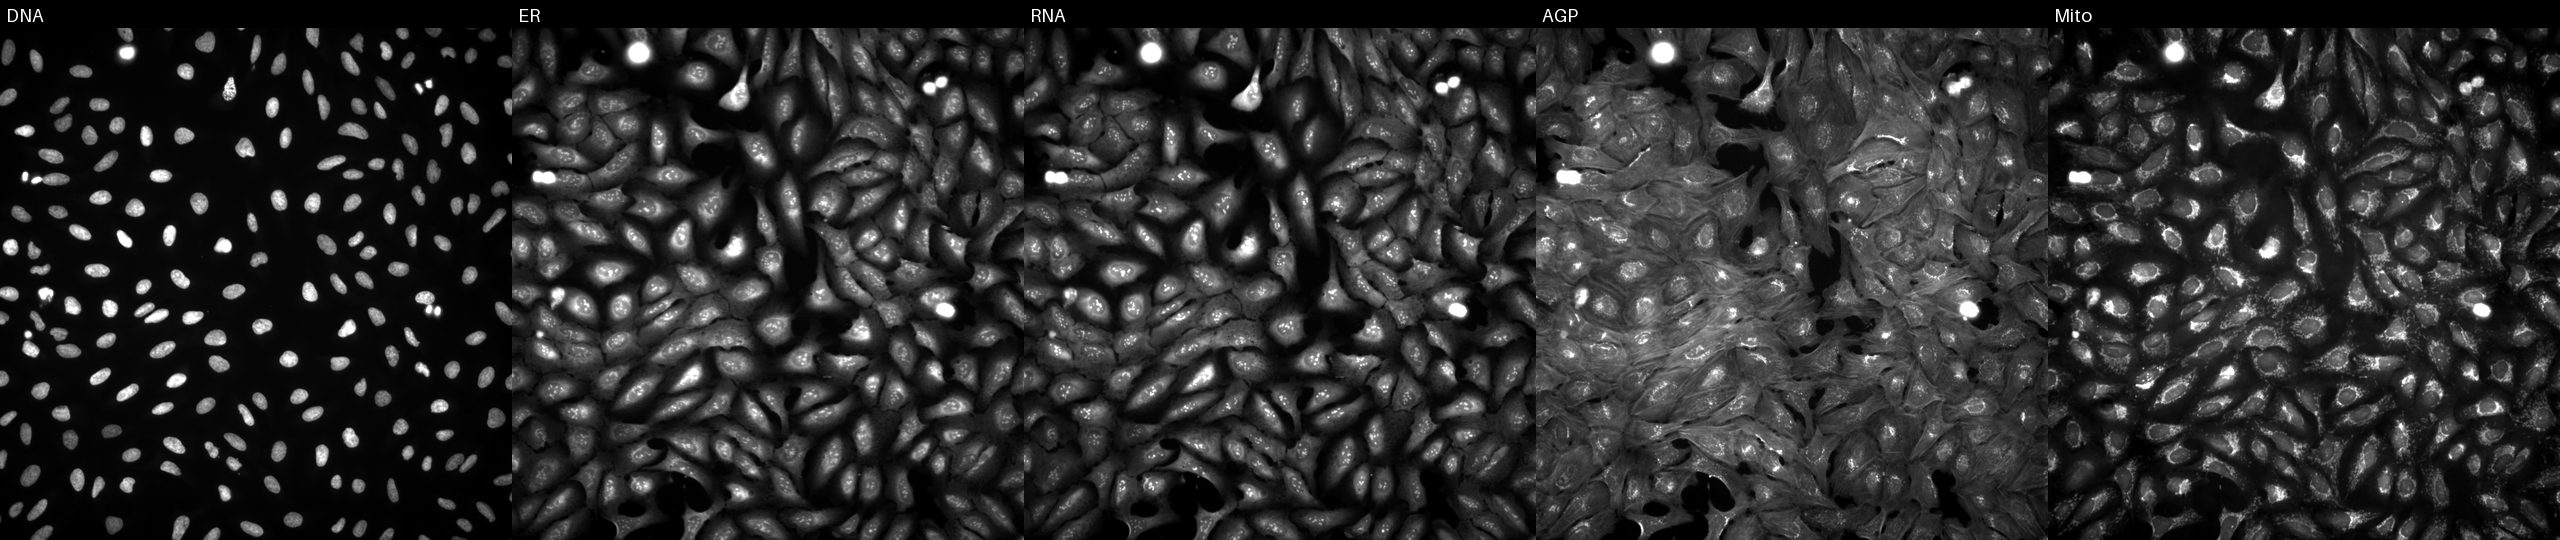
This image strip shows the five Cell Painting channels for a single field of U2OS cells with TEX10 overexpressed (ORF) (JUMP id JCP2022_907878). From left to right: DNA, ER, RNA, AGP, and Mito.